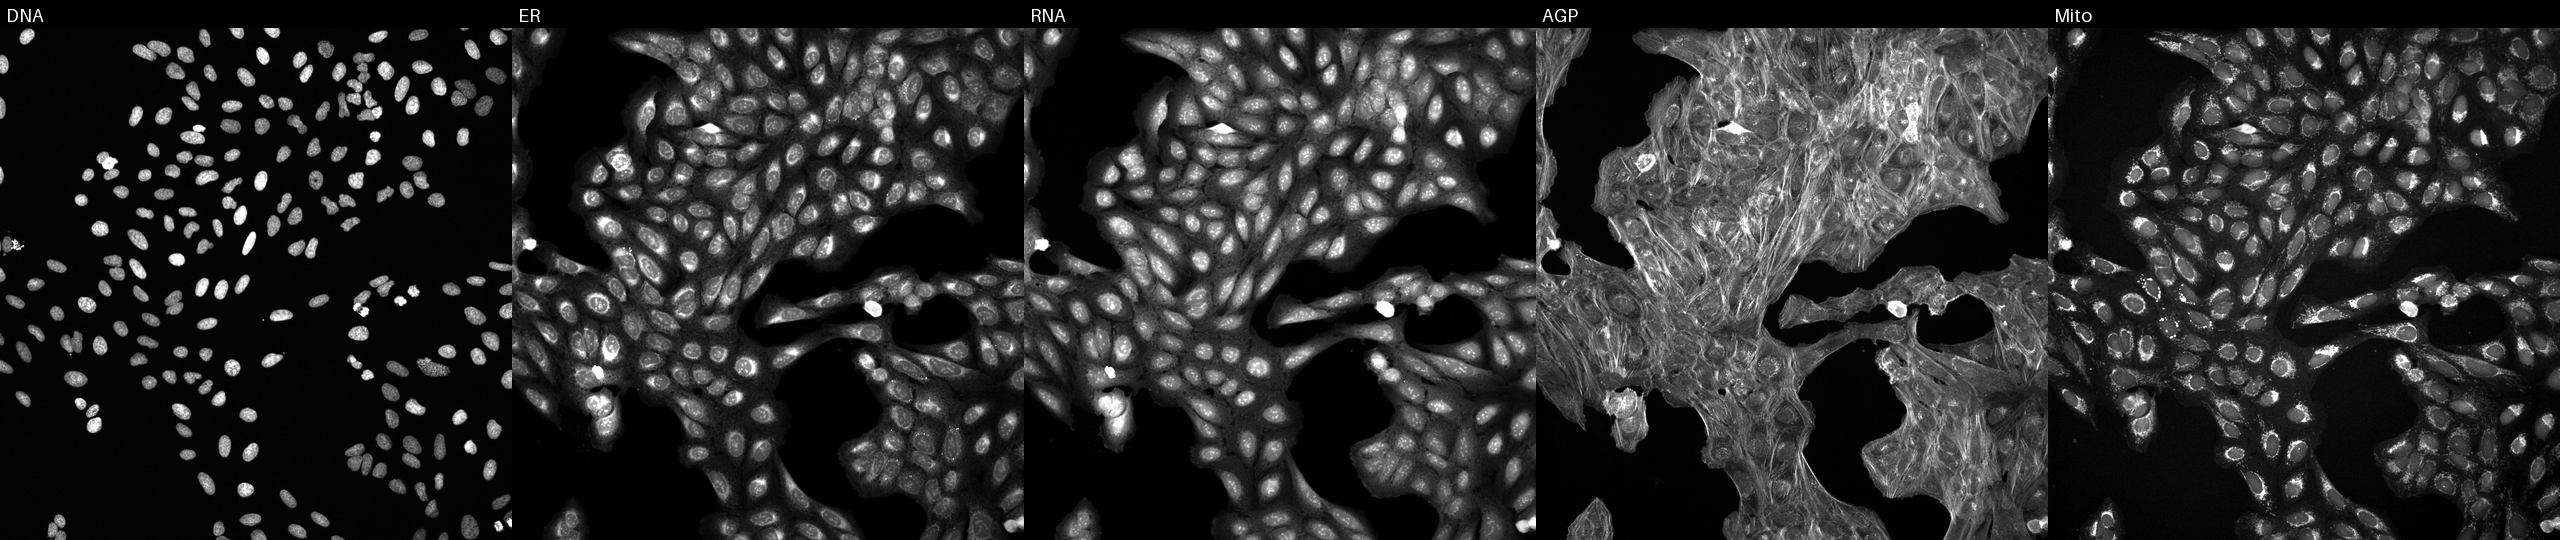
This image strip shows the five Cell Painting channels for a single field of U2OS cells exposed to a small-molecule compound (InChIKey NCNQNKXJCCLINO-UHFFFAOYSA-N) (JUMP id JCP2022_058115). Channels (left→right): Hoechst 33342, concanavalin A, SYTO 14, phalloidin and WGA, MitoTracker.